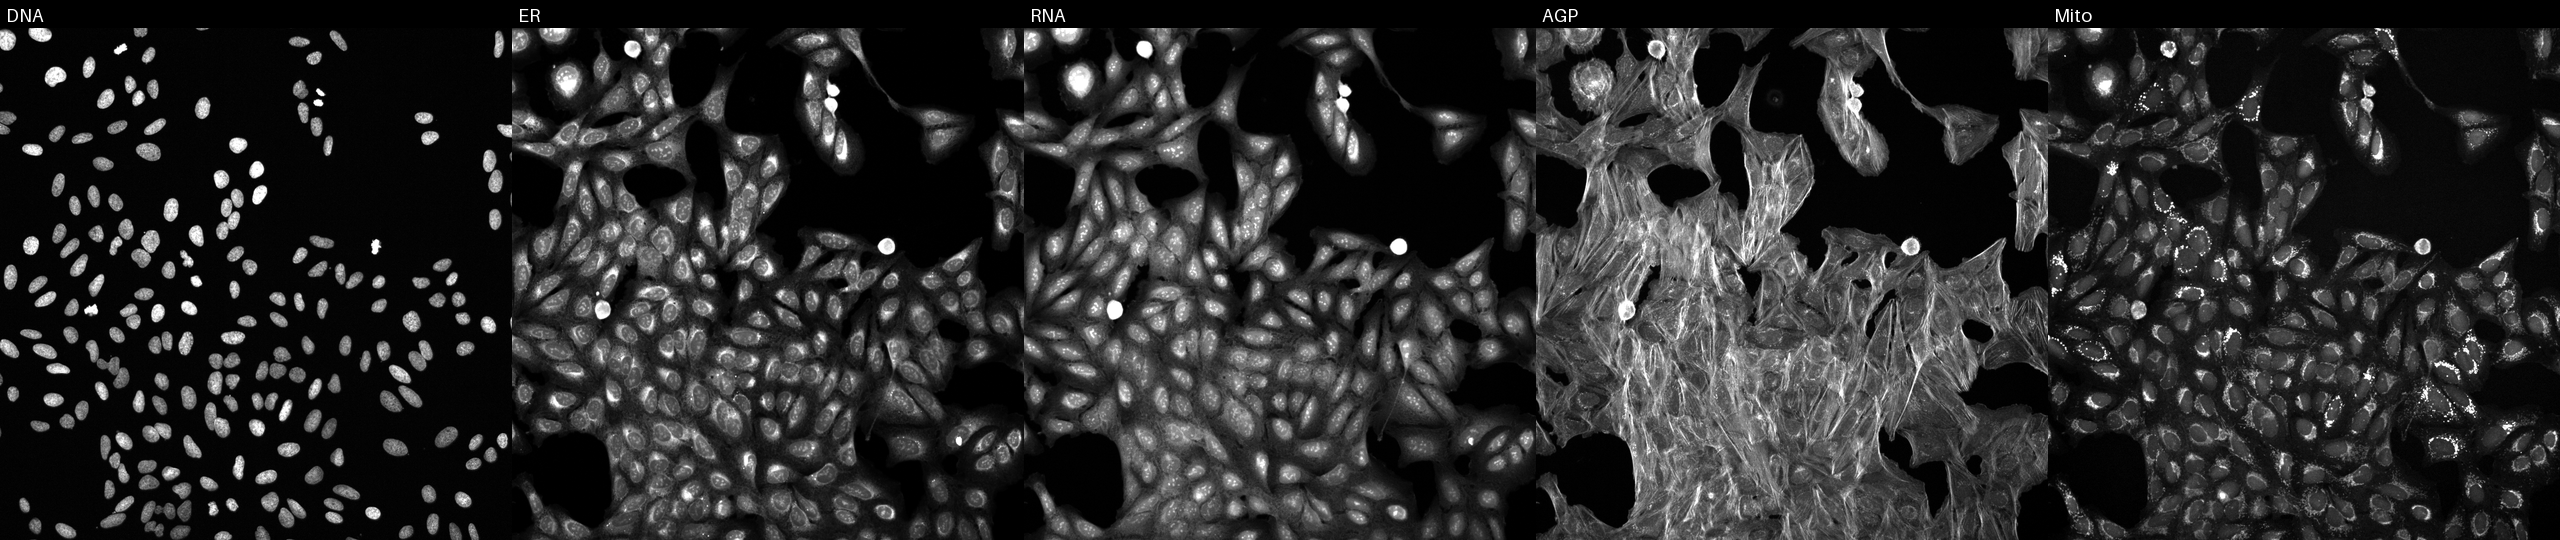
Five-channel Cell Painting image of U2OS cells perturbed with a small-molecule compound (JUMP id JCP2022_112237). Channels (left→right): DNA, ER, RNA, AGP, and Mito.